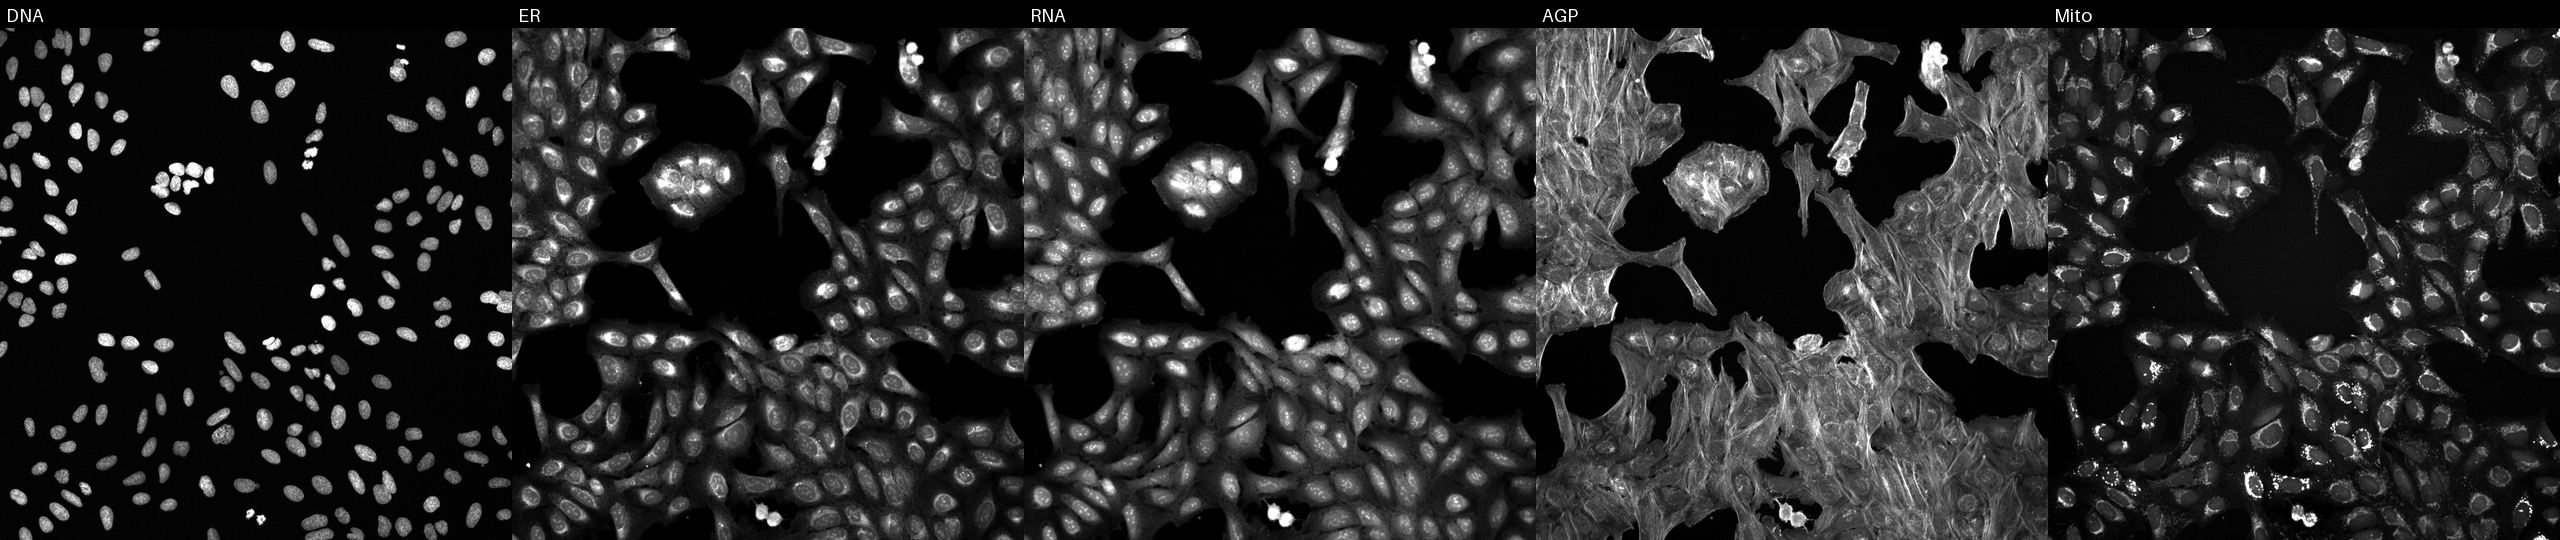
High-content fluorescence microscopy (Cell Painting). Cell line: U2OS. Perturbation: treated with a small-molecule compound (InChIKey YYOOFJZTRCPVFD-UHFFFAOYSA-N). Panels show, left to right, DNA (nuclei); ER (endoplasmic reticulum); RNA (nucleoli and cytoplasmic RNA); AGP (actin cytoskeleton, Golgi, and plasma membrane); Mito (mitochondria).